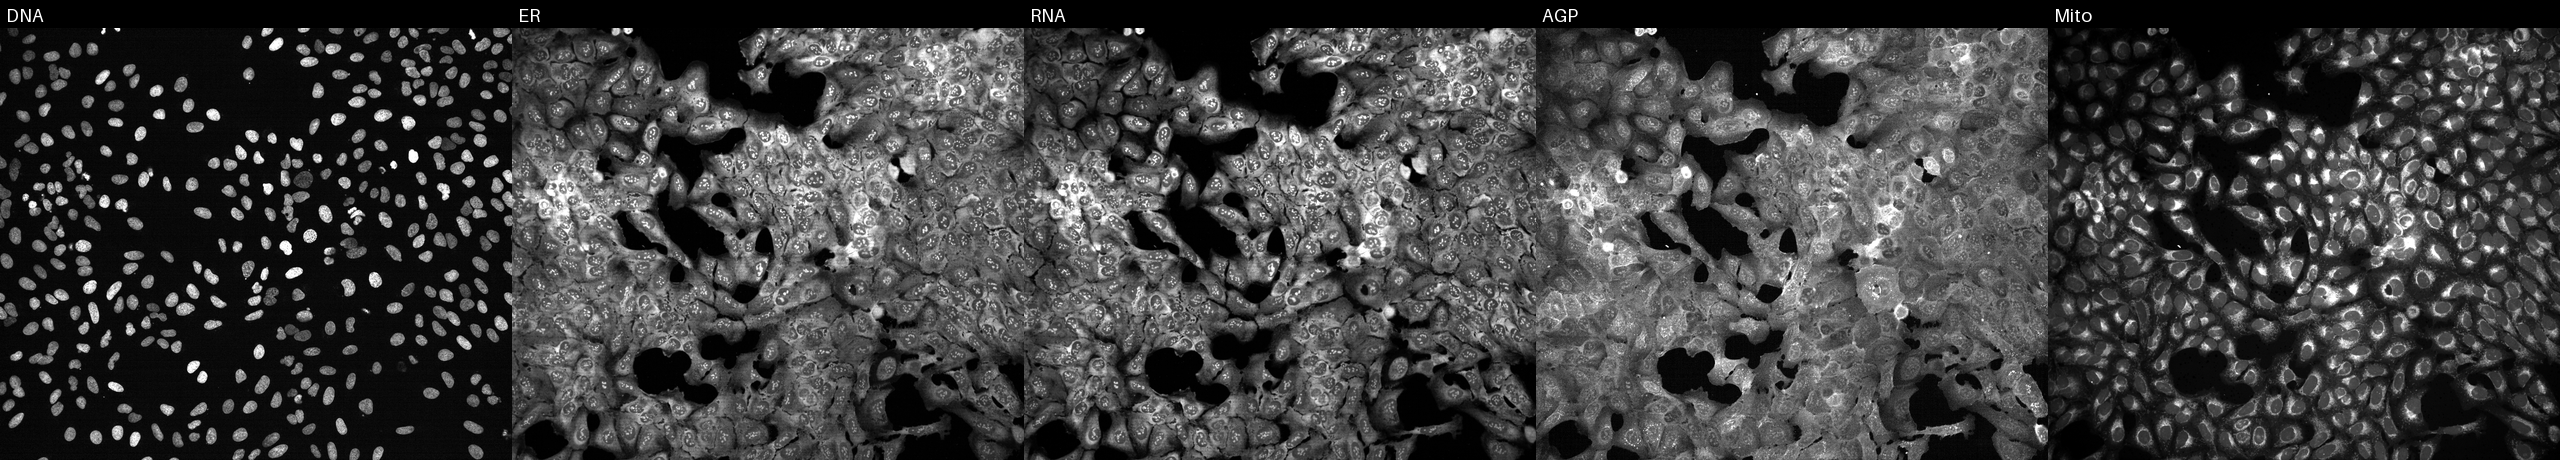
High-content fluorescence microscopy (Cell Painting). Cell line: U2OS. Perturbation: with SLC2A13 knocked out by CRISPR. Channels (left→right): Hoechst 33342, concanavalin A, SYTO 14, phalloidin and WGA, MitoTracker.